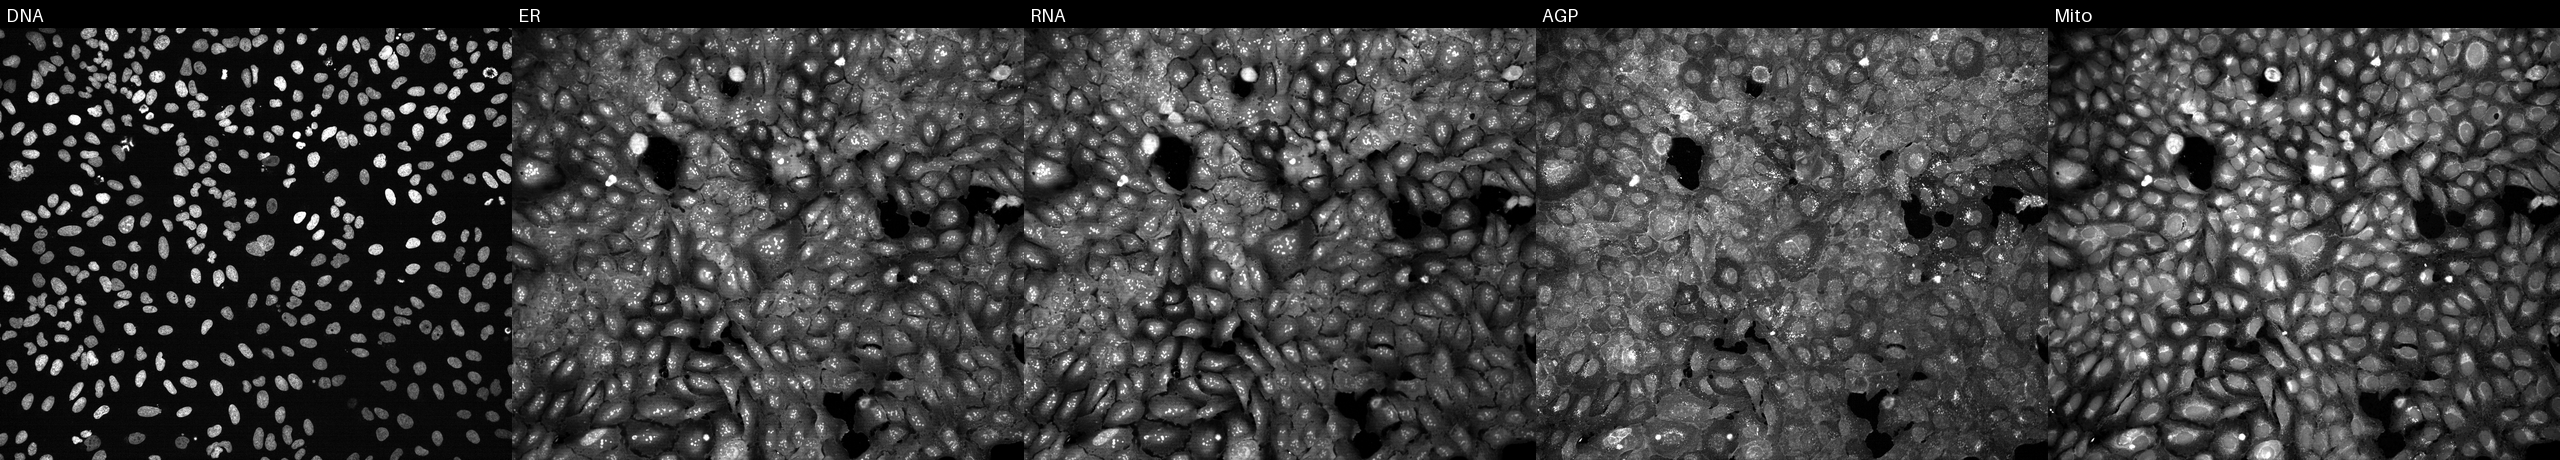
Five-channel Cell Painting image of U2OS cells CRISPR-edited to disrupt SLC44A1. From left to right: DNA, ER, RNA, AGP, and Mito. Source 13, plate CP-CC9-R1-01, well F18.